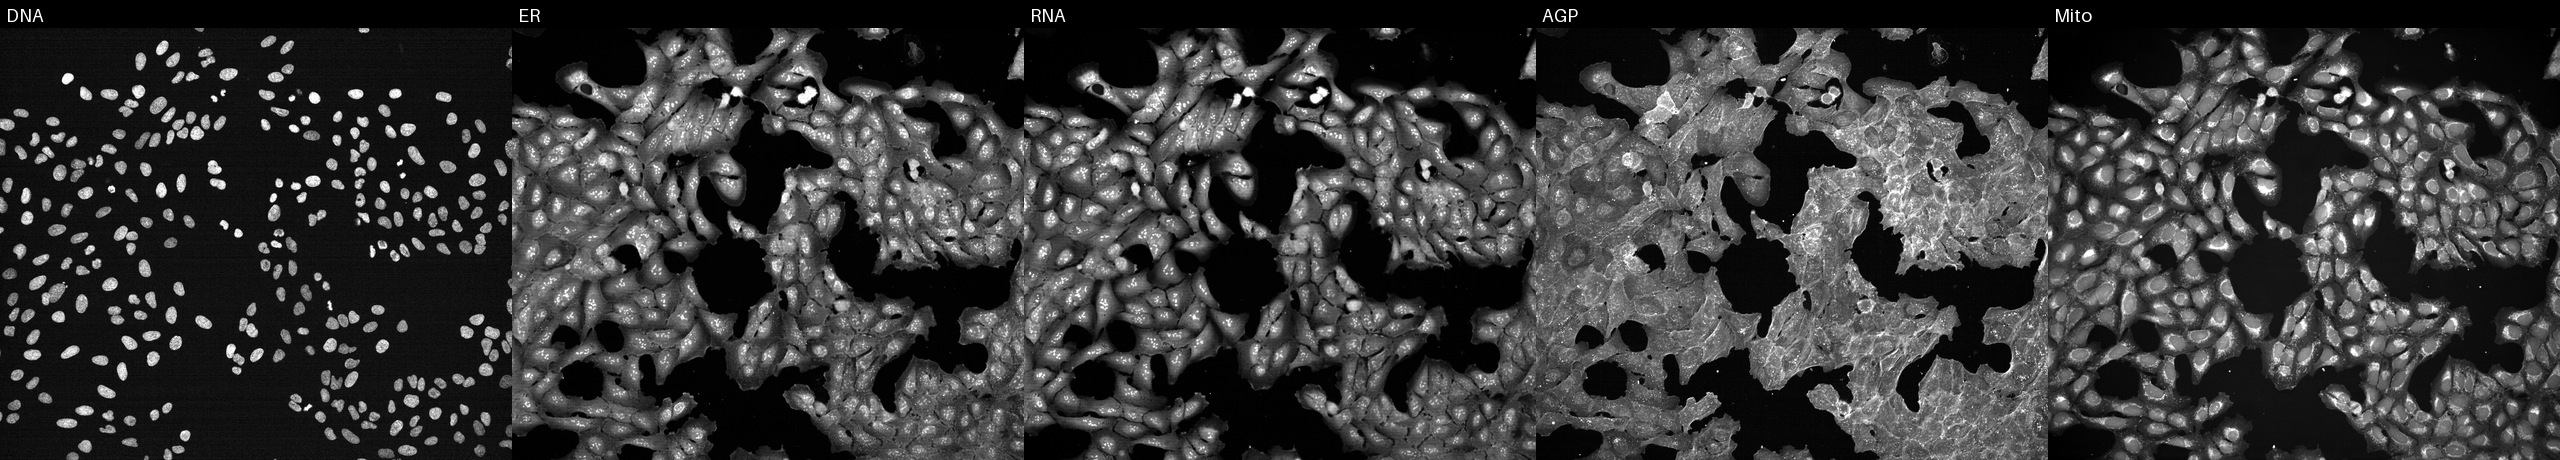
This image strip shows the five Cell Painting channels for a single field of U2OS cells exposed to DMSO alone as a negative control. The five panels, left to right, show Hoechst 33342, concanavalin A, SYTO 14, phalloidin and WGA, MitoTracker.